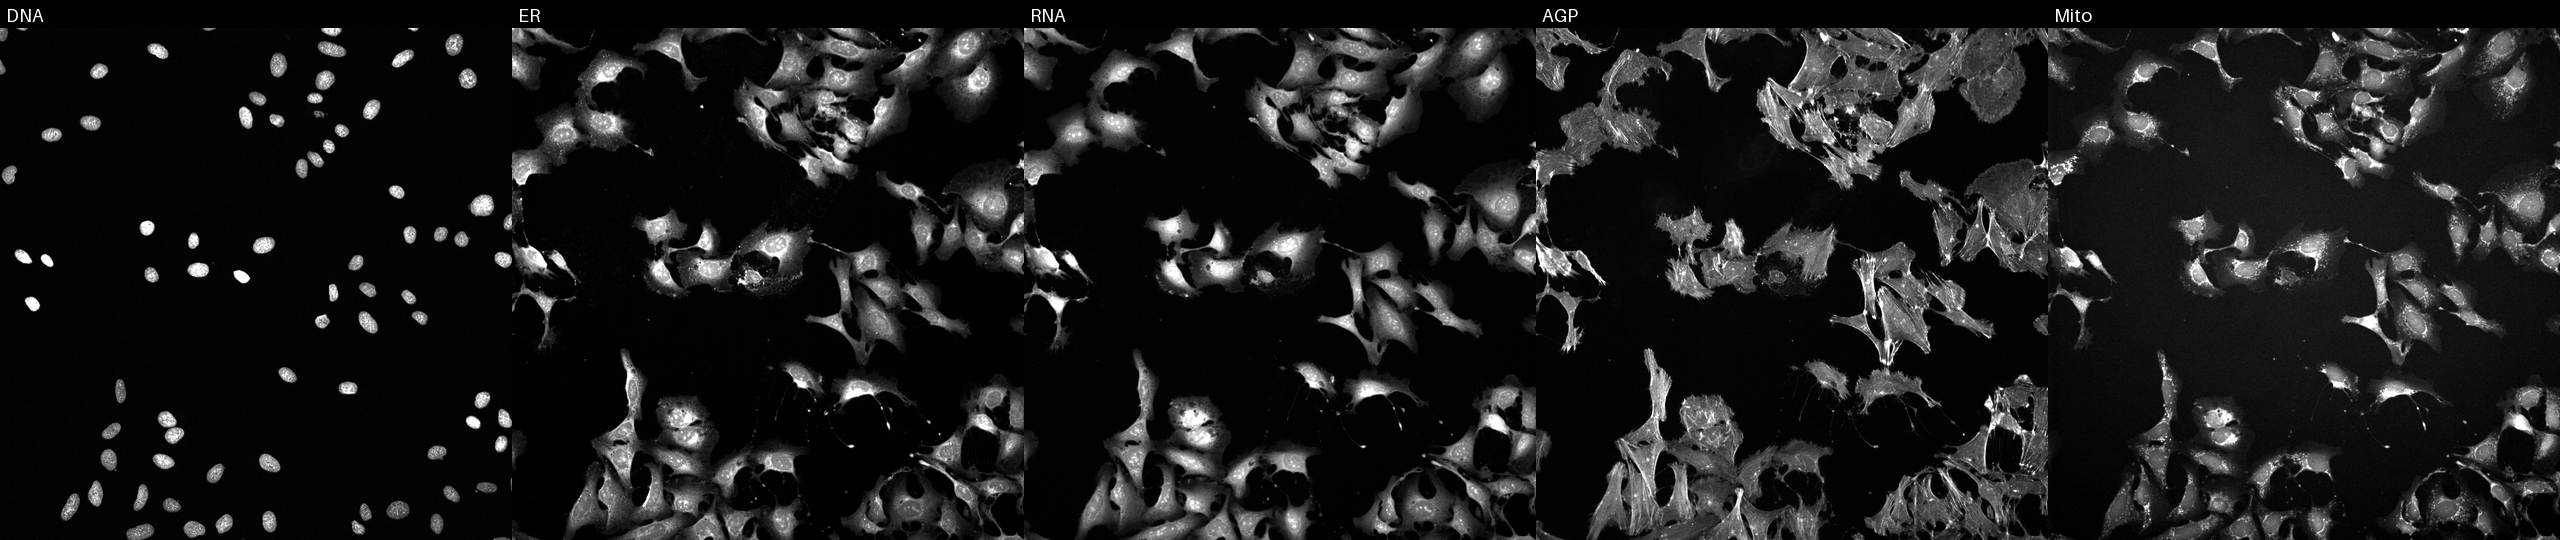
This image strip shows the five Cell Painting channels for a single field of U2OS cells treated with FK-866 (positive-control compound) (JUMP id JCP2022_046054). Channels (left→right): DNA, ER, RNA, AGP, and Mito. Source 6, plate 110000293083, well L01.